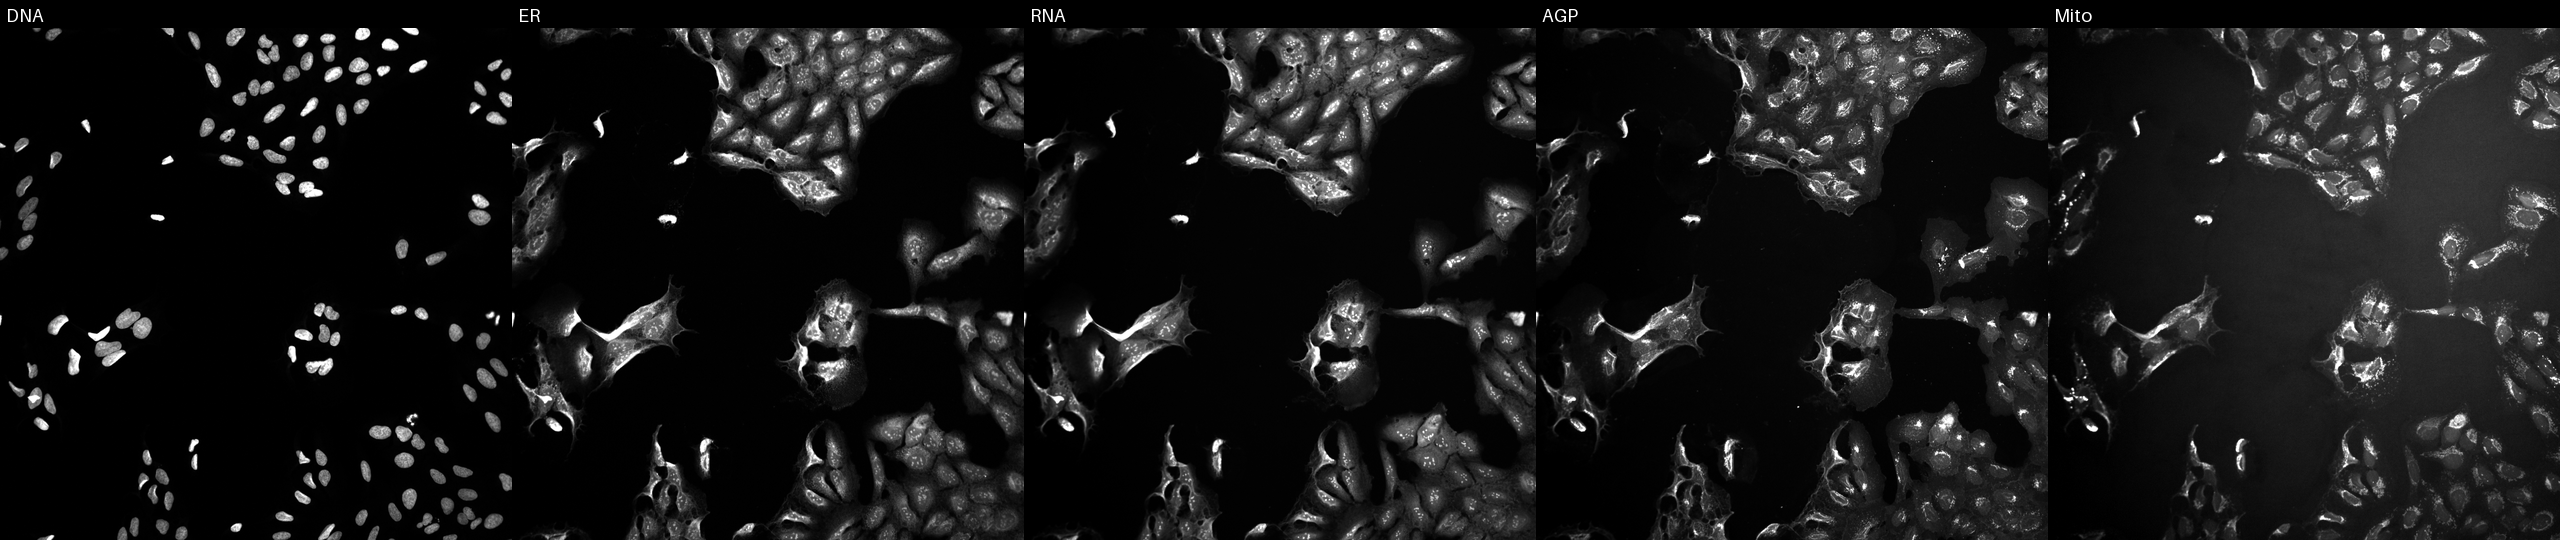
This image strip shows the five Cell Painting channels for a single field of U2OS cells exposed to a small-molecule compound (InChIKey WXPNDRBBWZMPQG-UHFFFAOYSA-N) (JUMP id JCP2022_101857). Panels show, left to right, DNA (nuclei); ER (endoplasmic reticulum); RNA (nucleoli and cytoplasmic RNA); AGP (actin cytoskeleton, Golgi, and plasma membrane); Mito (mitochondria).